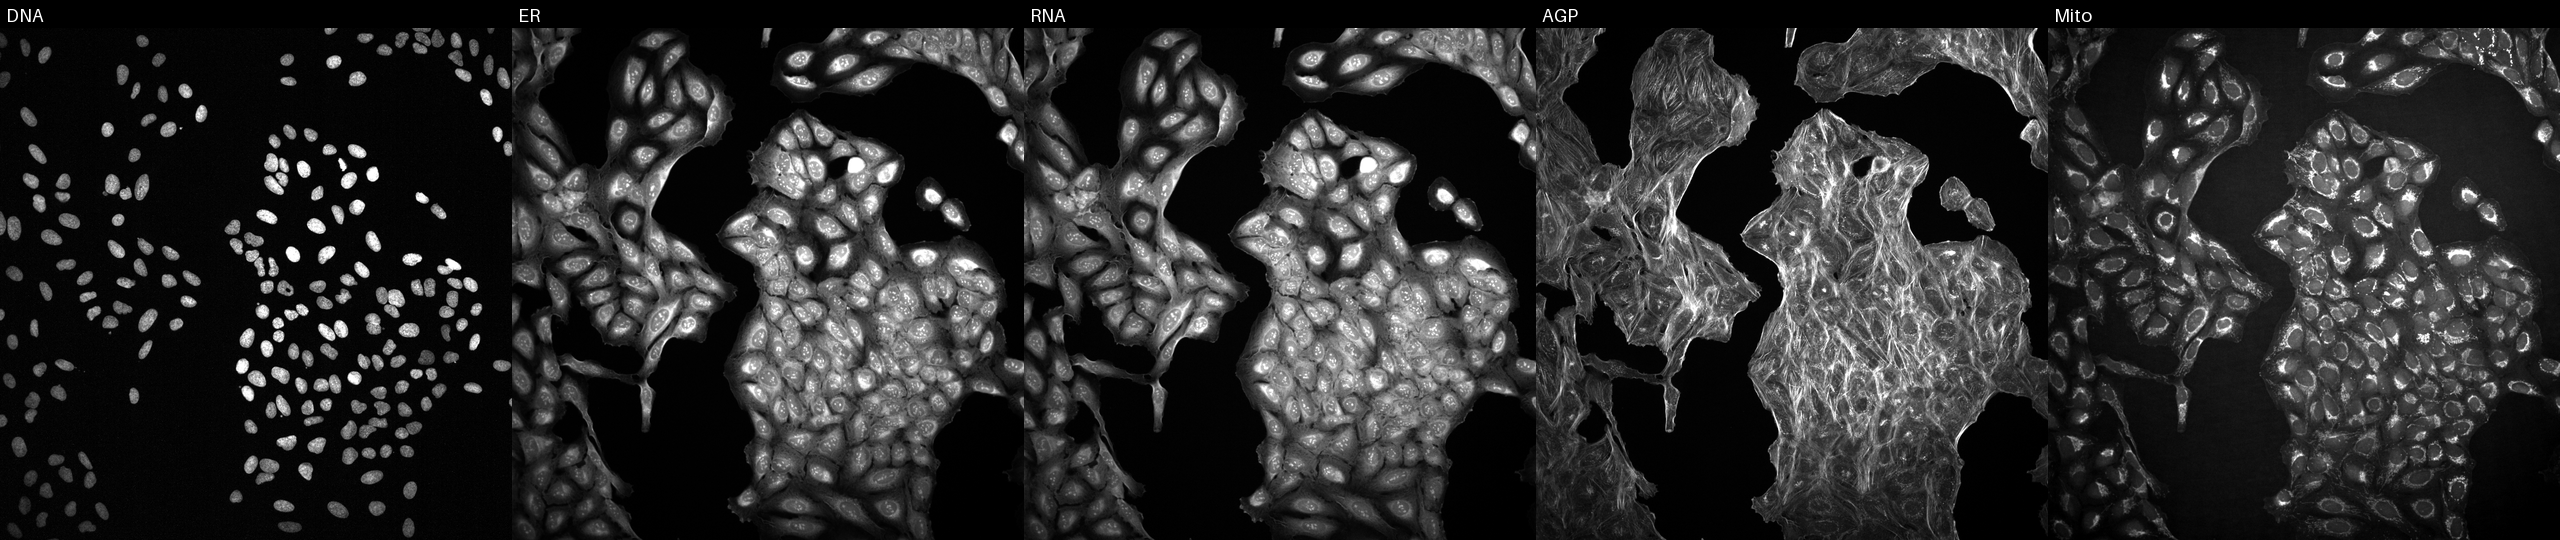
This image strip shows the five Cell Painting channels for a single field of U2OS cells perturbed with a small-molecule compound (InChIKey CLIYUSAPTJSCRM-UHFFFAOYSA-N). The five panels, left to right, show DNA (nuclei); ER (endoplasmic reticulum); RNA (nucleoli and cytoplasmic RNA); AGP (actin cytoskeleton, Golgi, and plasma membrane); Mito (mitochondria). Source 2, plate 1053601756, well M03.